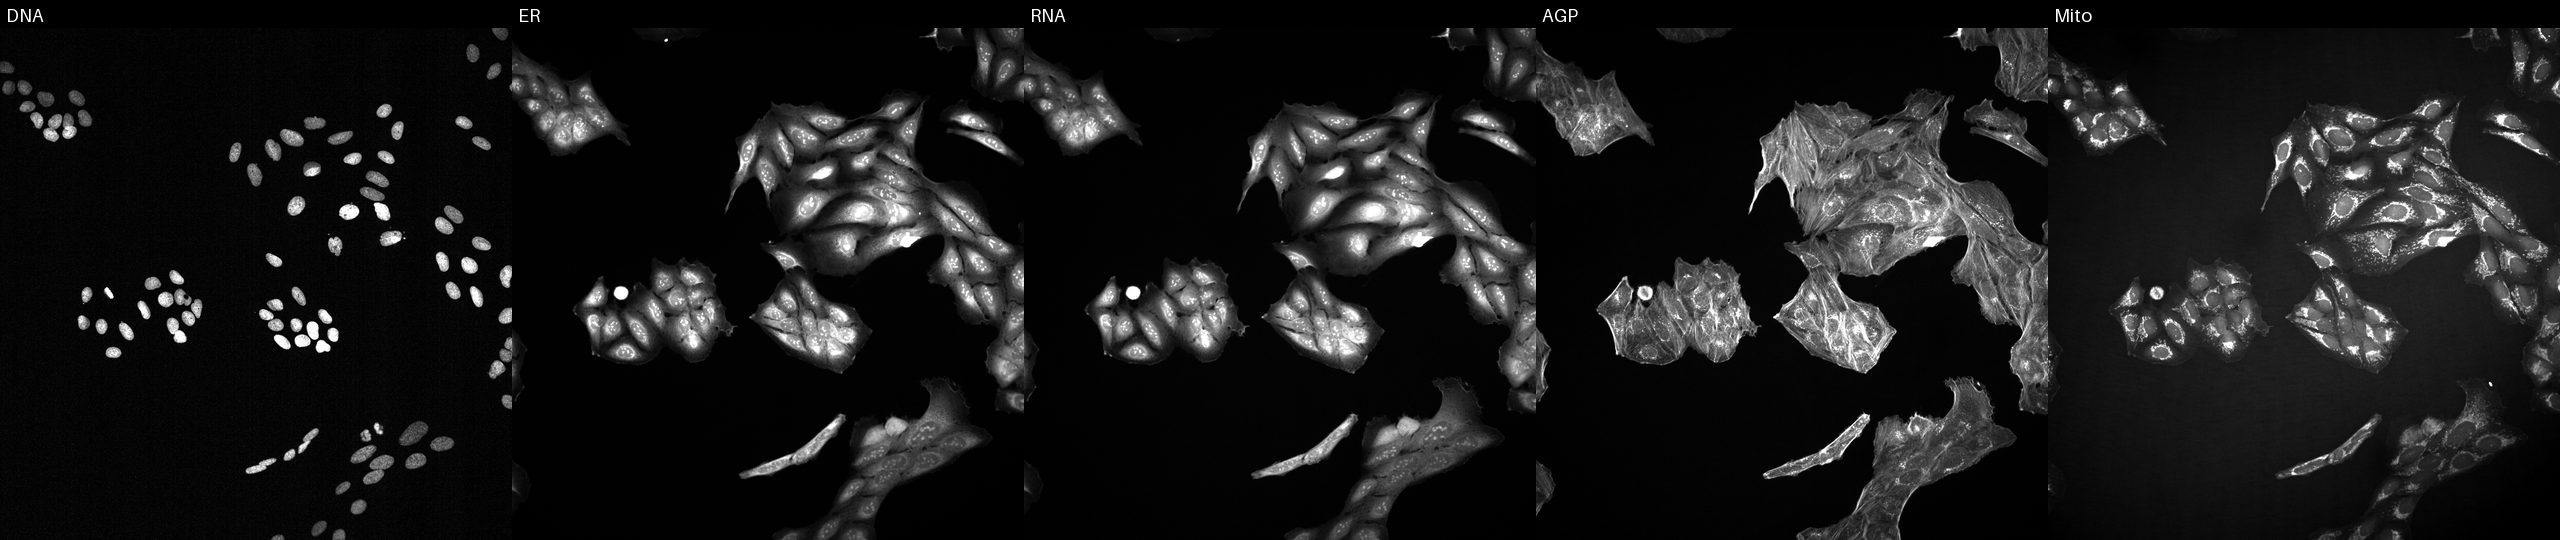
High-content fluorescence microscopy (Cell Painting). Cell line: U2OS. Perturbation: perturbed with a small-molecule compound (InChIKey KBPLFHHGFOOTCA-UHFFFAOYSA-N) (JUMP id JCP2022_043547). The five panels, left to right, show Hoechst 33342, concanavalin A, SYTO 14, phalloidin and WGA, MitoTracker.